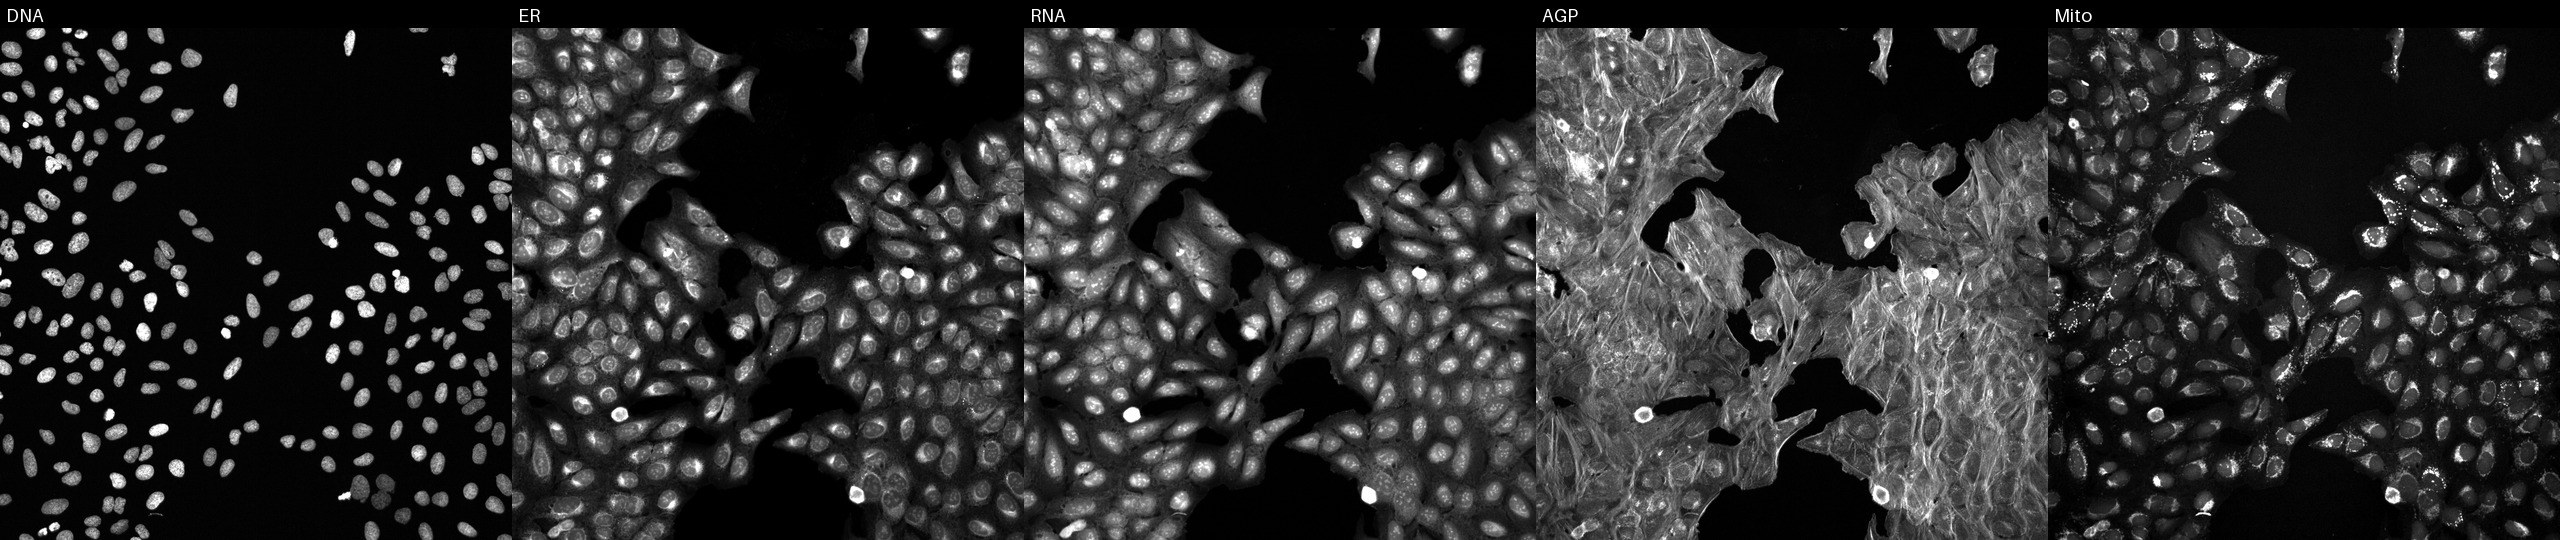
High-content fluorescence microscopy (Cell Painting). Cell line: U2OS. Perturbation: exposed to DMSO alone as a negative control. Panels show, left to right, Hoechst 33342, concanavalin A, SYTO 14, phalloidin and WGA, MitoTracker.